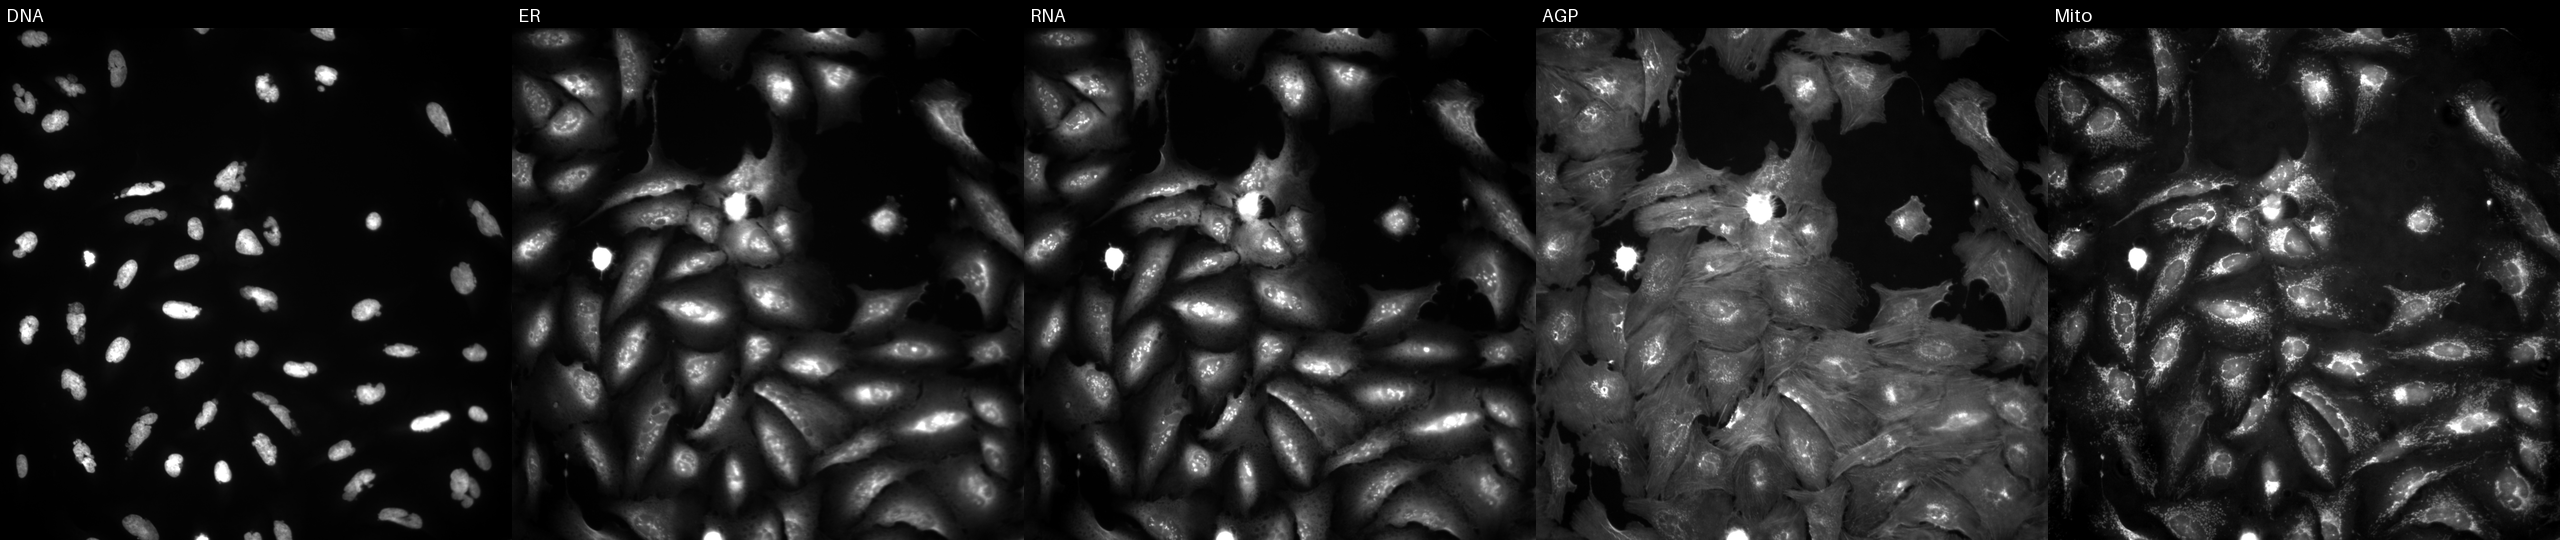
This image strip shows the five Cell Painting channels for a single field of U2OS cells exposed to the positive-control compound AMG900. Panels show, left to right, Hoechst 33342, concanavalin A, SYTO 14, phalloidin and WGA, MitoTracker.